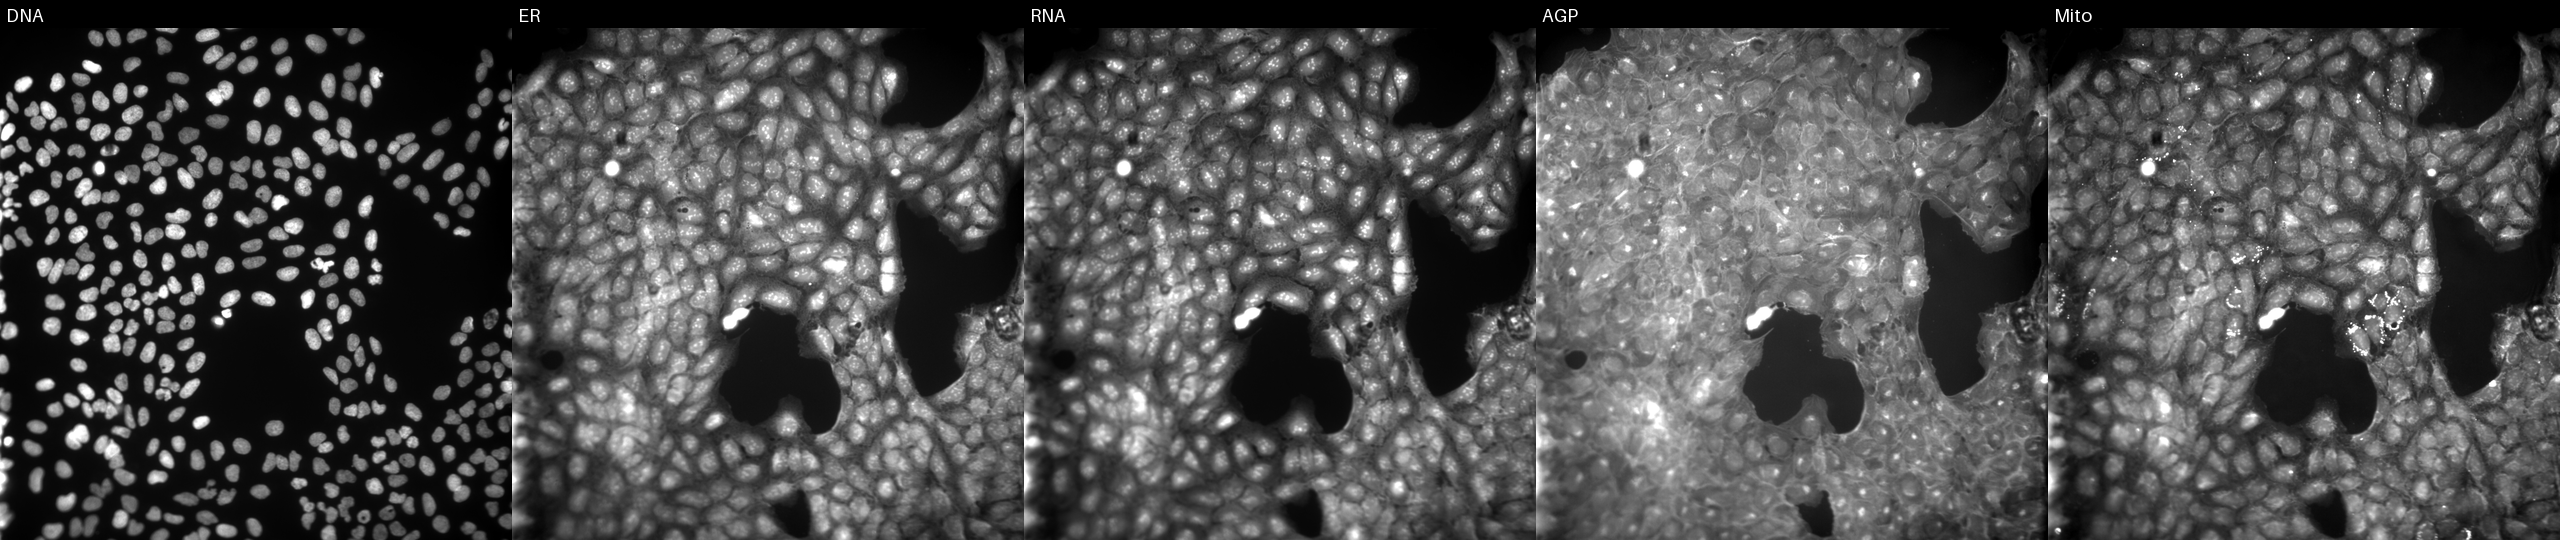
Panels show, left to right, Hoechst 33342, concanavalin A, SYTO 14, phalloidin and WGA, MitoTracker. U2OS osteosarcoma cells treated with quinidine (positive-control compound). Cell Painting assay, JUMP-CP dataset.